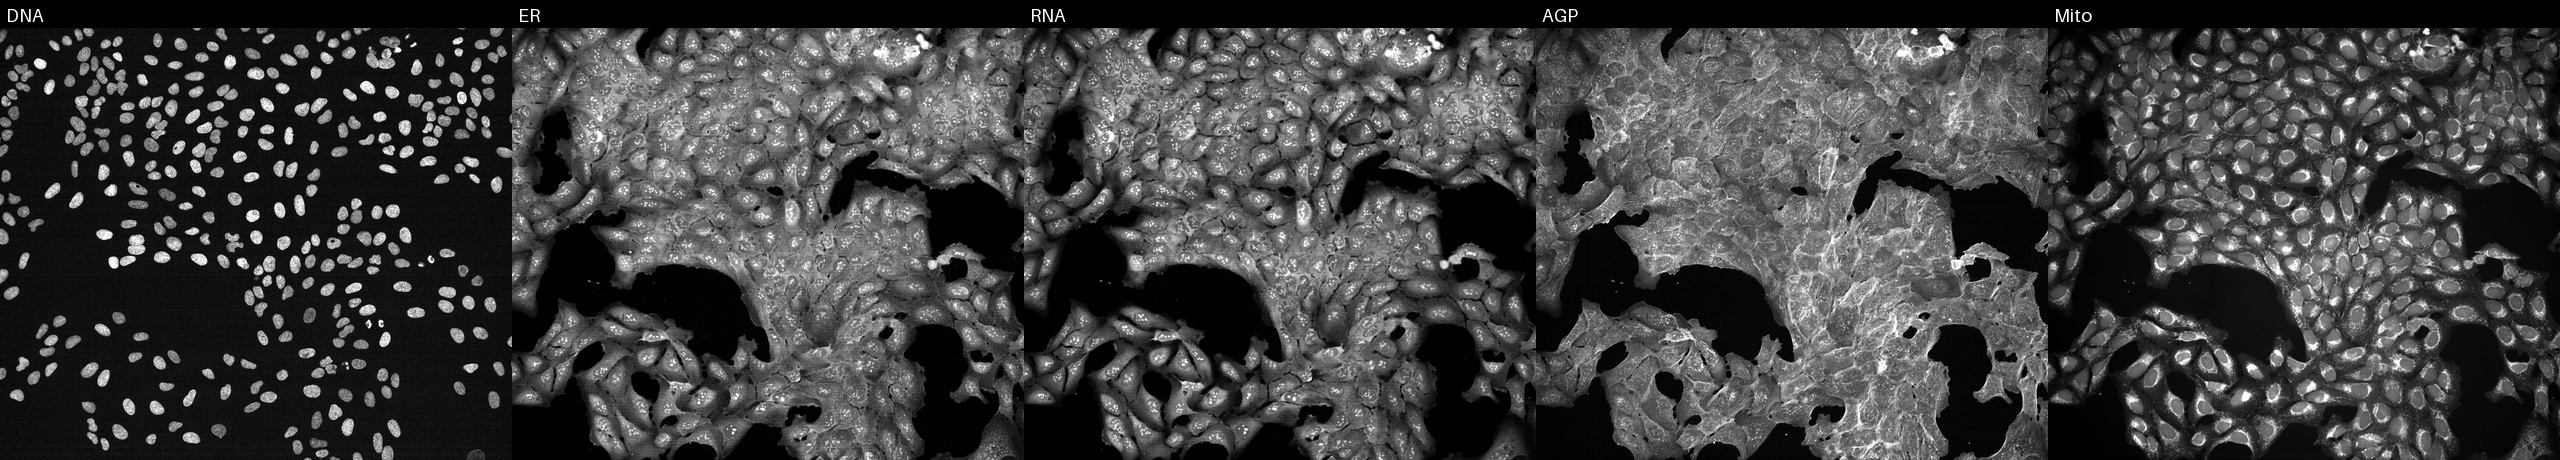
U2OS cells, Cell Painting assay, exposed to a small-molecule compound. From left to right: DNA (nuclei); ER (endoplasmic reticulum); RNA (nucleoli and cytoplasmic RNA); AGP (actin cytoskeleton, Golgi, and plasma membrane); Mito (mitochondria). Each panel is percentile-stretched 16-bit fluorescence.